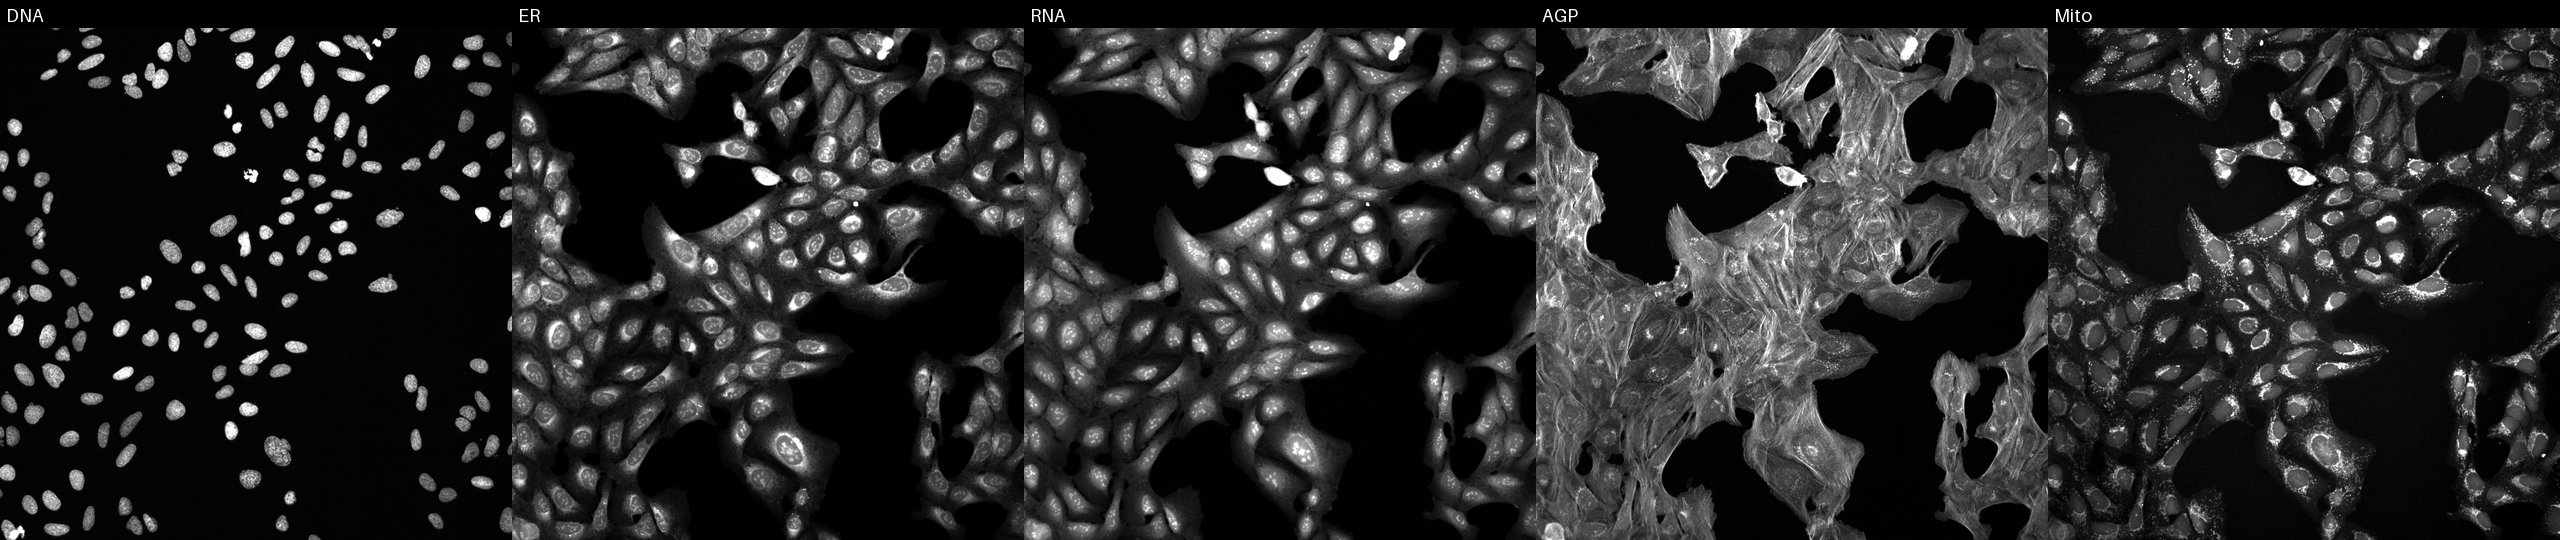
U2OS cells, Cell Painting assay, exposed to a small-molecule compound (InChIKey DZWBPPGLYFPSLE-UHFFFAOYSA-N) [SMILES: Cc1ccc(-c2nc(C(=O)NCCc3ccc(Cl)cc3)cs2)n1C] (JUMP id JCP2022_019277). From left to right: DNA, ER, RNA, AGP, and Mito. Each panel is percentile-stretched 16-bit fluorescence. Source 6, plate 110000293083, well A21.